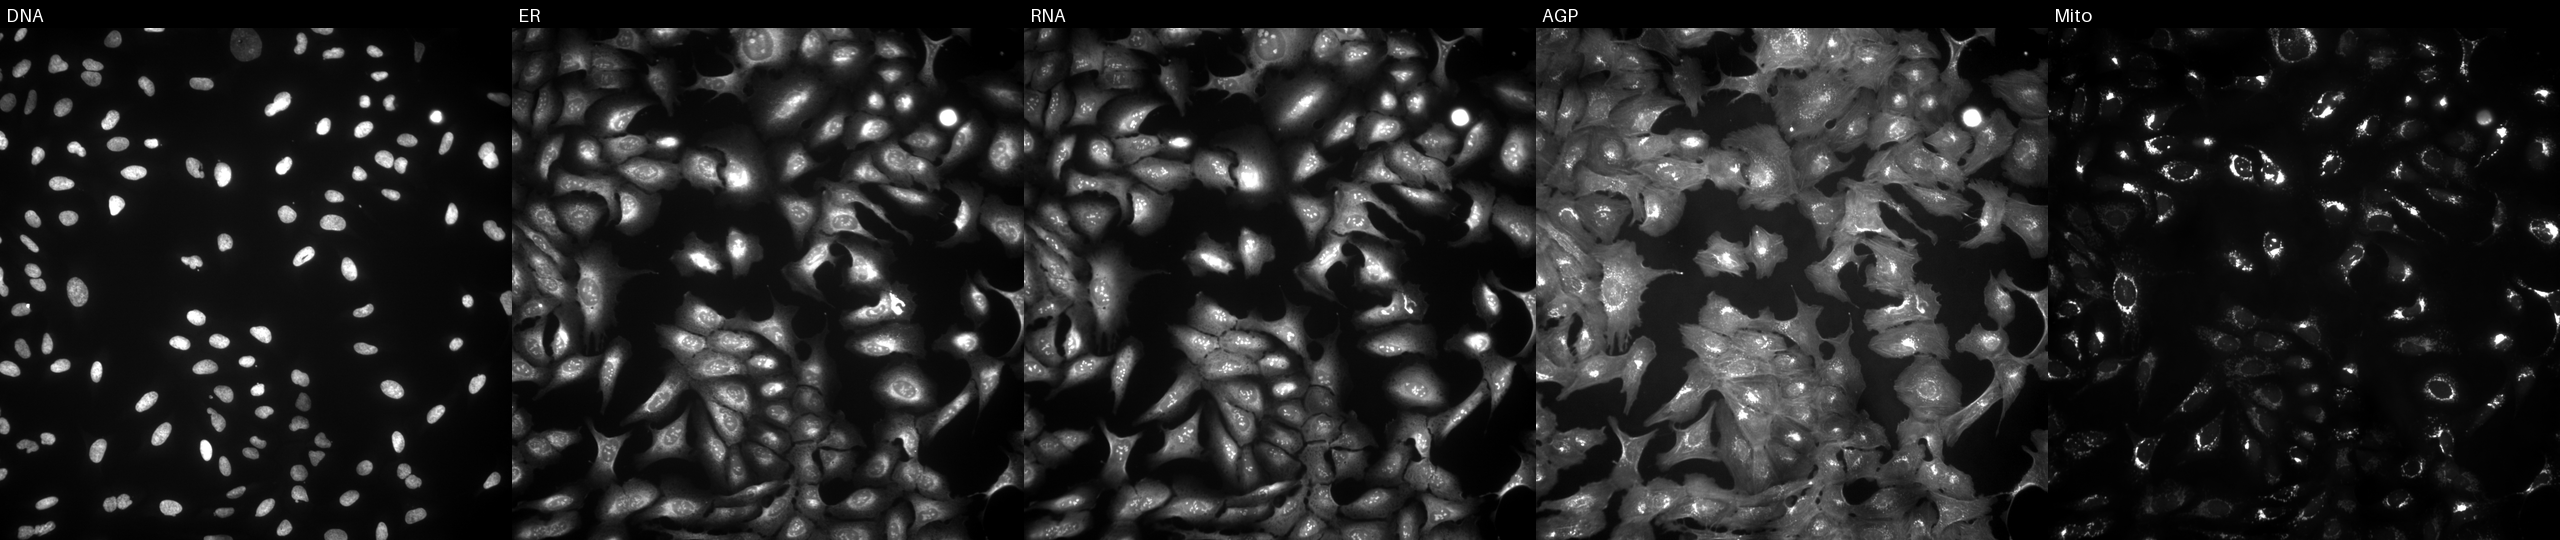
U2OS cells, Cell Painting assay, overexpressing BCKDK via ORF transduction (JUMP id JCP2022_902239). Panels show, left to right, Hoechst 33342, concanavalin A, SYTO 14, phalloidin and WGA, MitoTracker. Each panel is percentile-stretched 16-bit fluorescence.